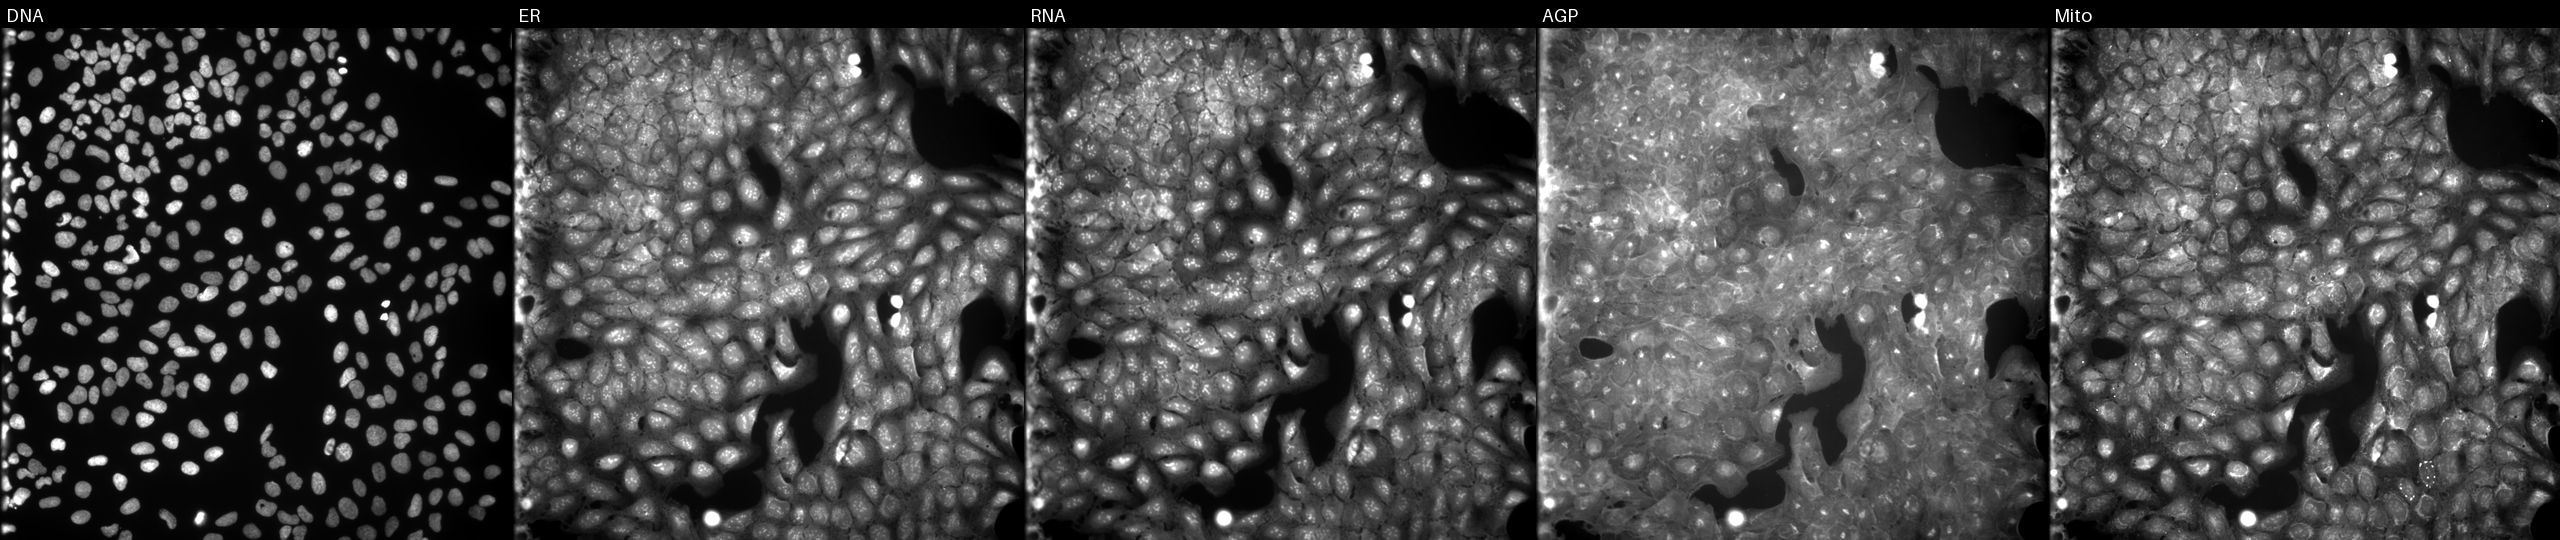
This image strip shows the five Cell Painting channels for a single field of U2OS cells perturbed with a small-molecule compound (InChIKey PHPOLUOITVXUKO-UHFFFAOYSA-N) [SMILES: O=C(CS(=O)(=O)c1ccc(Br)cc1)c1ccccc1]. Panels show, left to right, DNA (nuclei); ER (endoplasmic reticulum); RNA (nucleoli and cytoplasmic RNA); AGP (actin cytoskeleton, Golgi, and plasma membrane); Mito (mitochondria). Source 9, plate GR00003381, well G15.